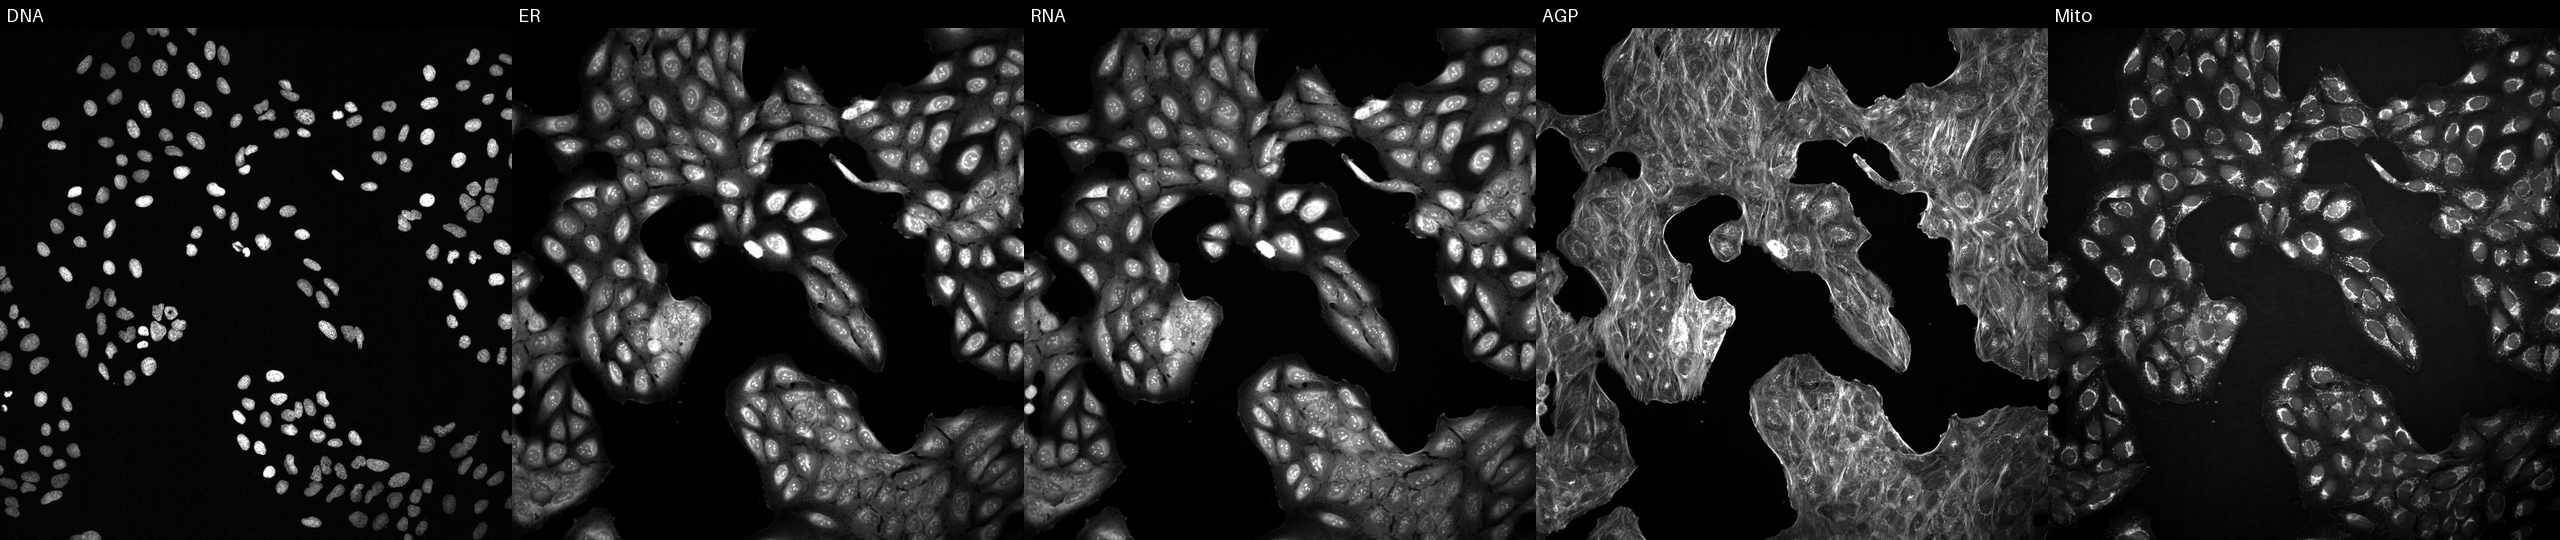
From left to right: Hoechst 33342, concanavalin A, SYTO 14, phalloidin and WGA, MitoTracker. U2OS osteosarcoma cells with an unidentified perturbation (not annotated in JUMP metadata). Cell Painting assay, JUMP-CP dataset.